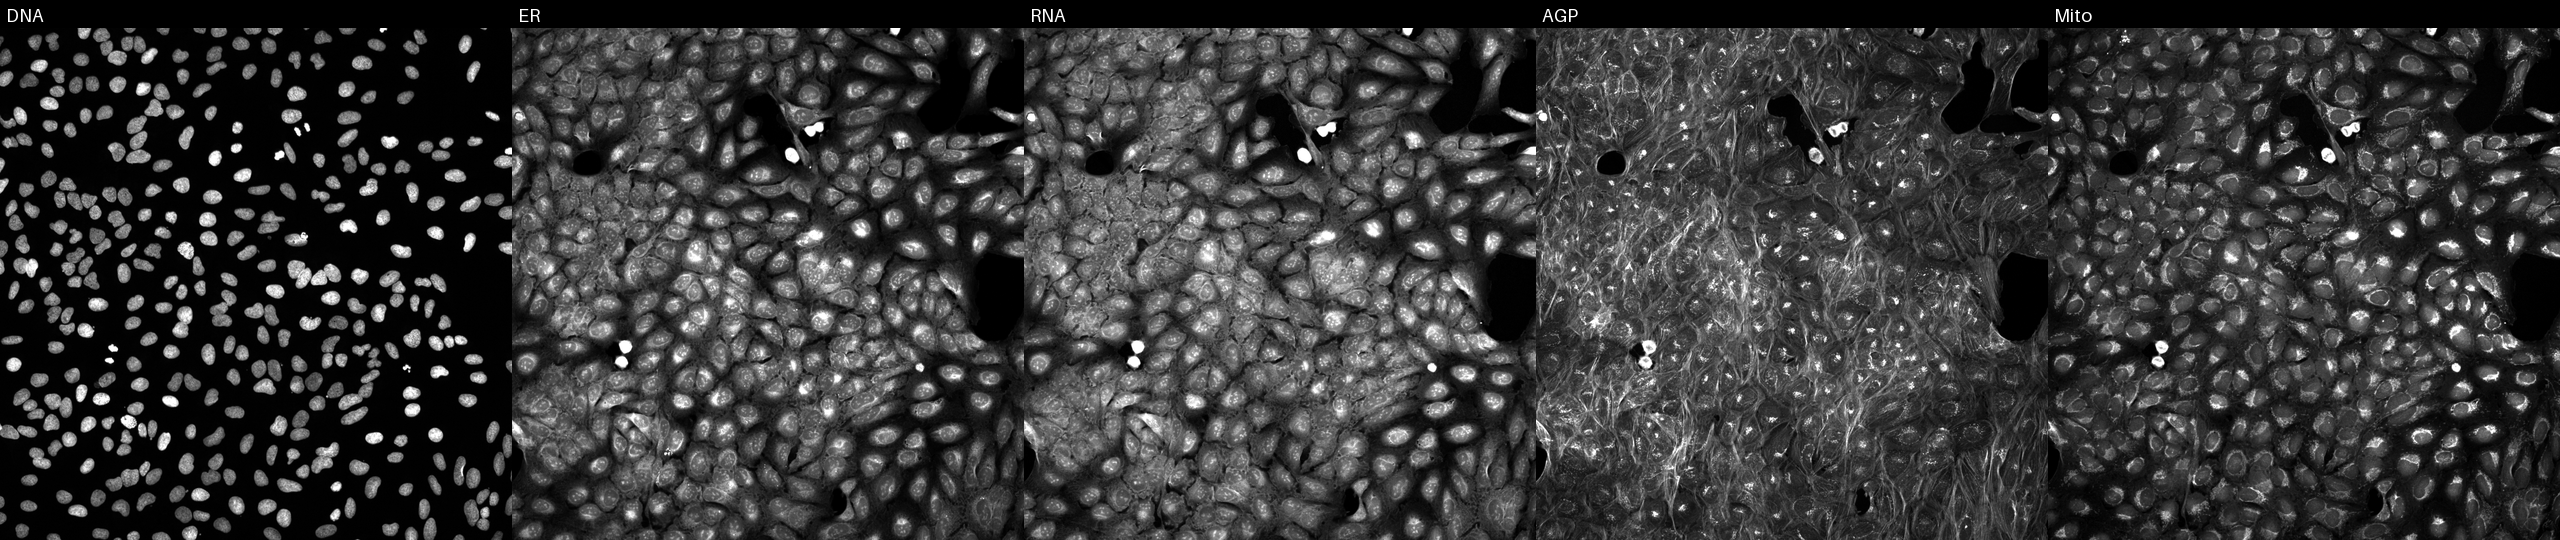
Five-channel Cell Painting image of U2OS cells exposed to a small-molecule compound. The five panels, left to right, show Hoechst 33342, concanavalin A, SYTO 14, phalloidin and WGA, MitoTracker.